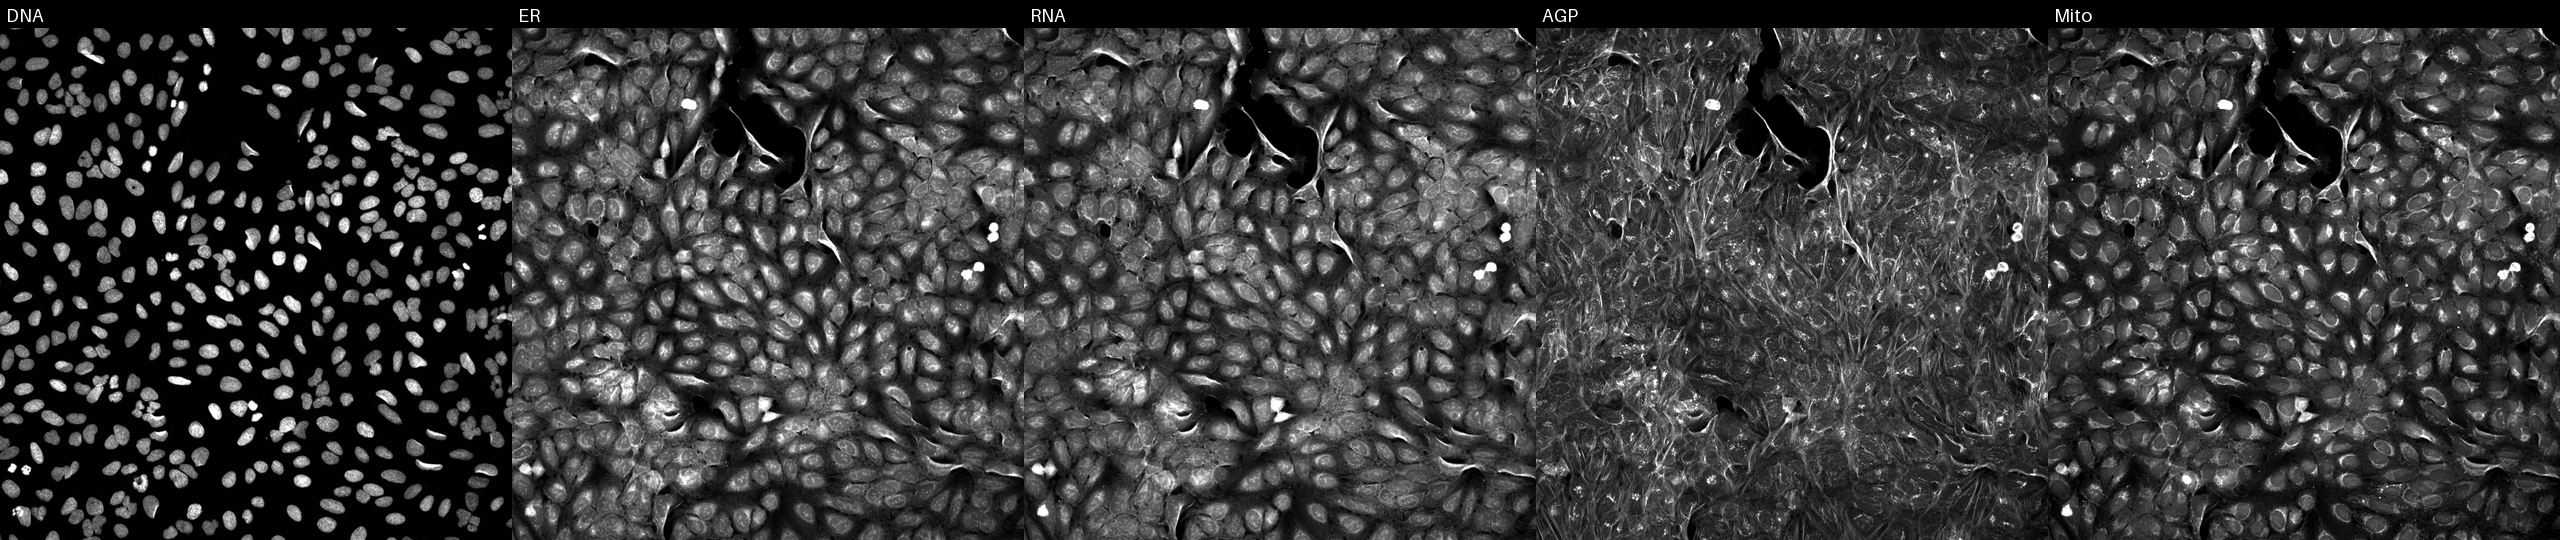
High-content fluorescence microscopy (Cell Painting). Cell line: U2OS. Perturbation: treated with a small-molecule compound (InChIKey SHPPXAYTAWEEHU-UHFFFAOYSA-N) [SMILES: FC(F)(F)c1cccc(CN=c2[nH]nc(C3CCCO3)o2)c1]. The five panels, left to right, show DNA (nuclei); ER (endoplasmic reticulum); RNA (nucleoli and cytoplasmic RNA); AGP (actin cytoskeleton, Golgi, and plasma membrane); Mito (mitochondria).